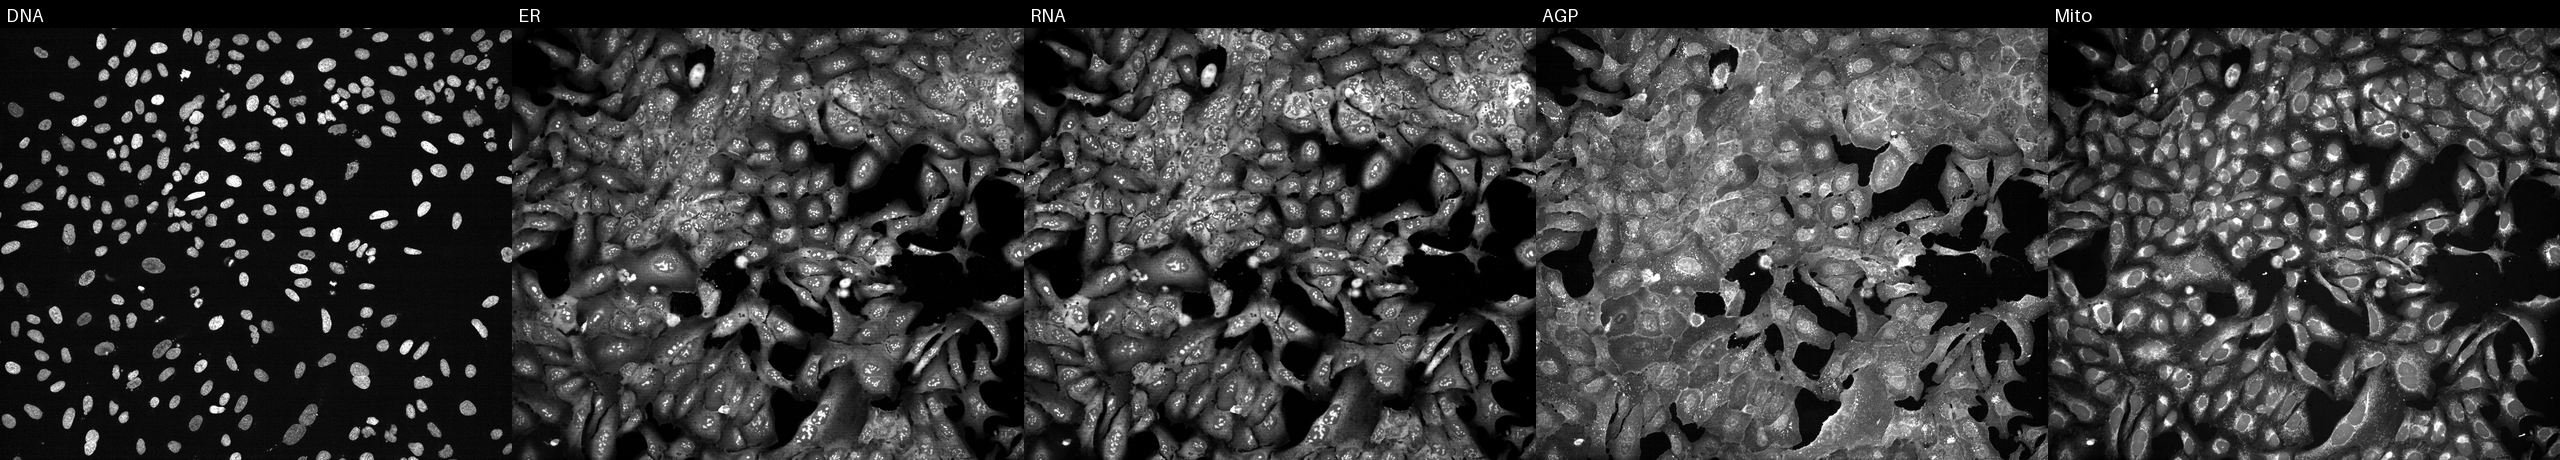
Five-channel Cell Painting image of U2OS cells with SGSH knocked out by CRISPR (JUMP id JCP2022_806314). Channels (left→right): DNA (nuclei); ER (endoplasmic reticulum); RNA (nucleoli and cytoplasmic RNA); AGP (actin cytoskeleton, Golgi, and plasma membrane); Mito (mitochondria).